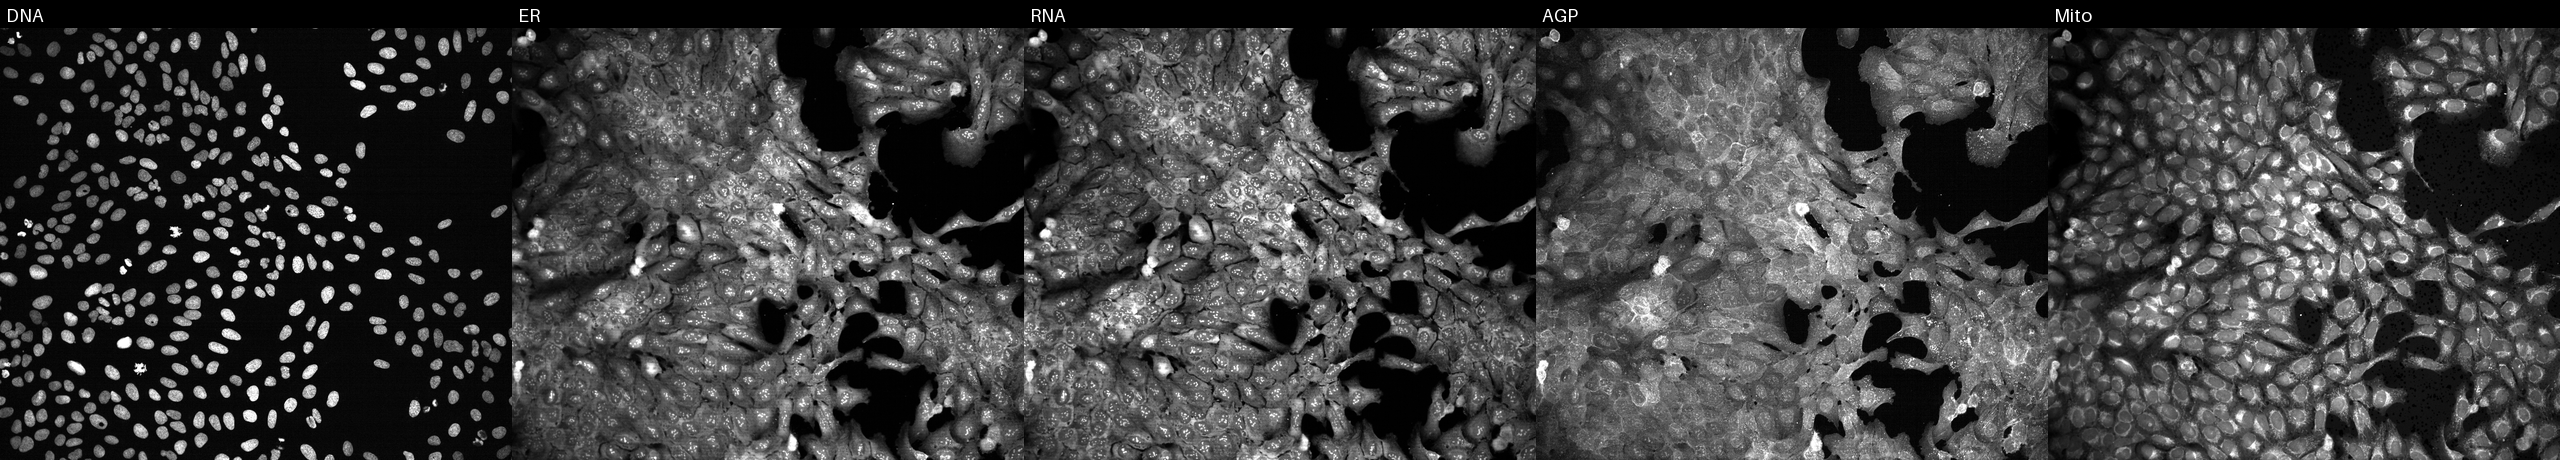
Five-channel Cell Painting image of U2OS cells exposed to the positive-control compound dexamethasone. Panels show, left to right, DNA (nuclei); ER (endoplasmic reticulum); RNA (nucleoli and cytoplasmic RNA); AGP (actin cytoskeleton, Golgi, and plasma membrane); Mito (mitochondria). Source 13, plate CP-CC9-R5-01, well G24.